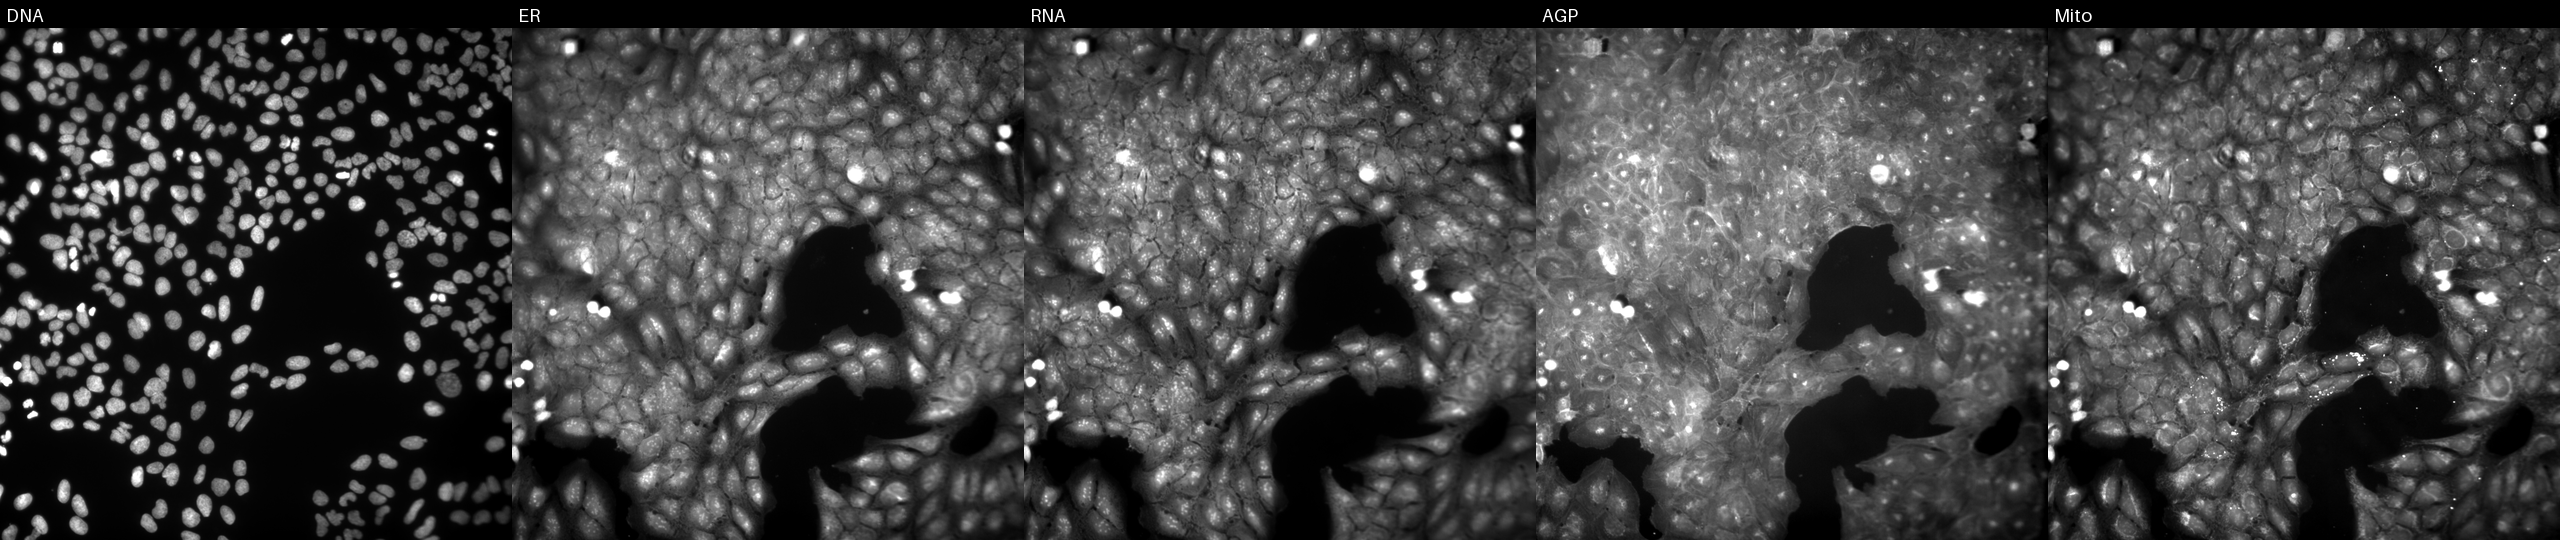
U2OS cells, Cell Painting assay, exposed to DMSO alone as a negative control (JUMP id JCP2022_033924). Channels (left→right): Hoechst 33342, concanavalin A, SYTO 14, phalloidin and WGA, MitoTracker. Each panel is percentile-stretched 16-bit fluorescence. Source 9, plate GR00003381, well U47.